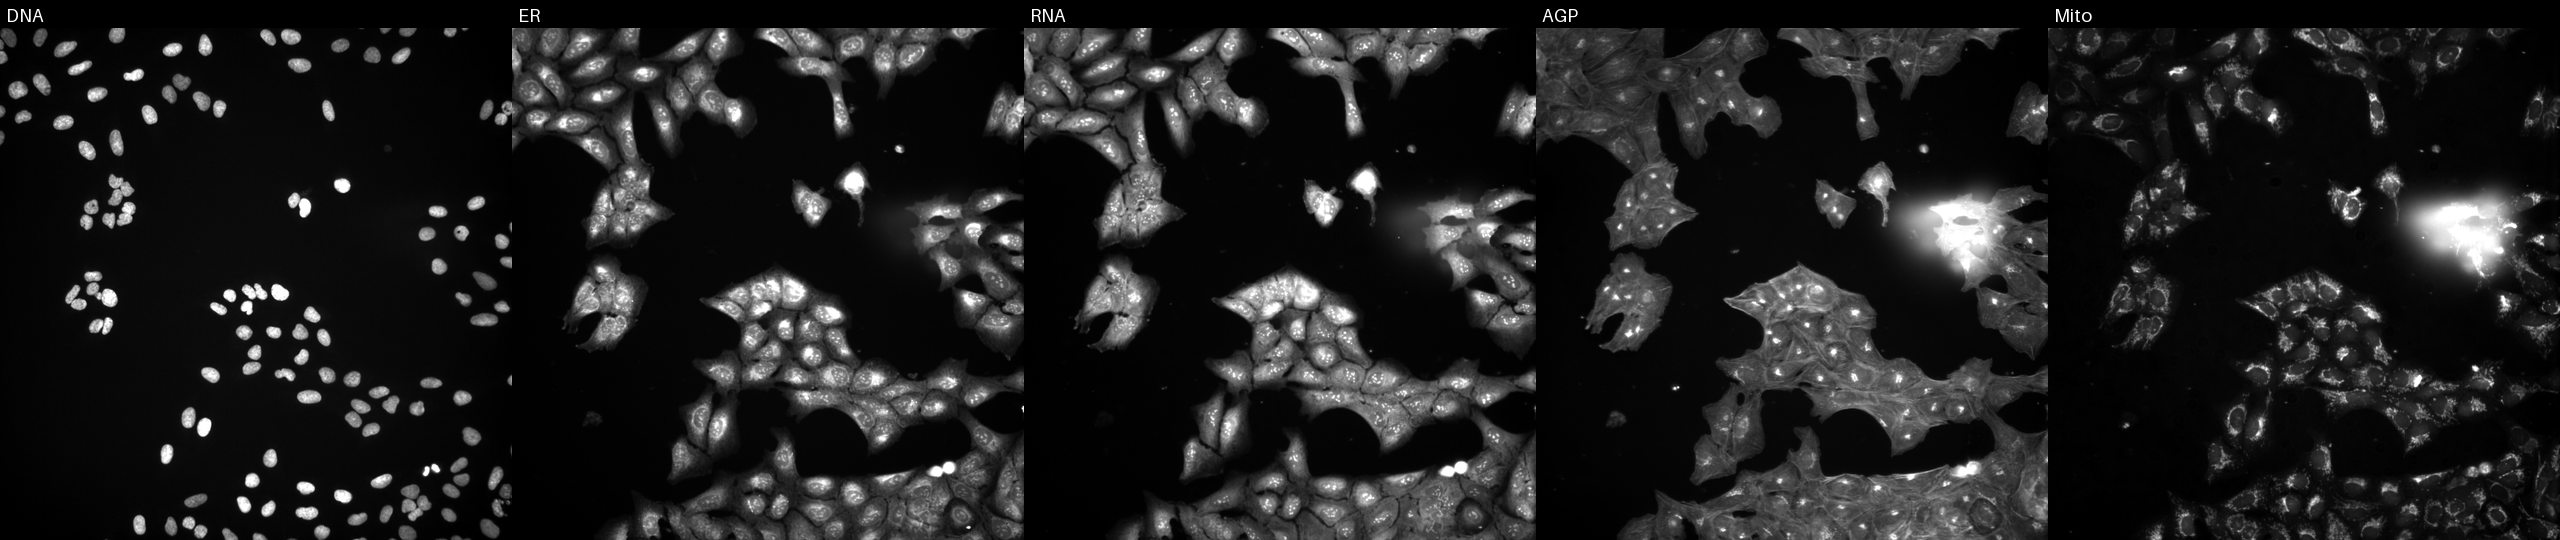
High-content fluorescence microscopy (Cell Painting). Cell line: U2OS. Perturbation: exposed to a small-molecule compound (InChIKey DINFBIHQBARJSG-UHFFFAOYSA-N) (JUMP id JCP2022_016131). Channels (left→right): DNA, ER, RNA, AGP, and Mito.